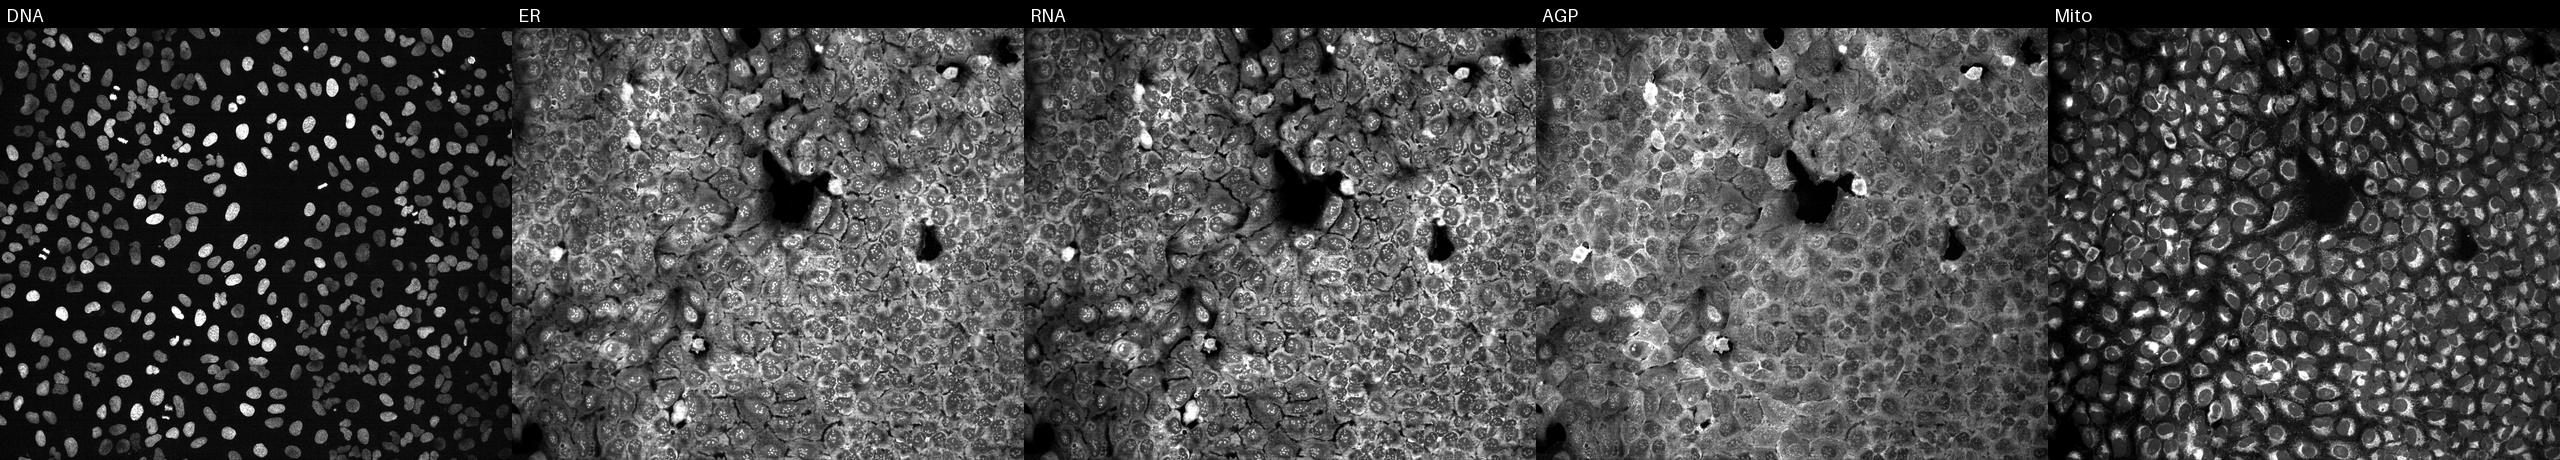
Five-channel Cell Painting image of U2OS cells following CRISPR knockout of SLC44A1 (JUMP id JCP2022_806540). The five panels, left to right, show DNA (nuclei); ER (endoplasmic reticulum); RNA (nucleoli and cytoplasmic RNA); AGP (actin cytoskeleton, Golgi, and plasma membrane); Mito (mitochondria).